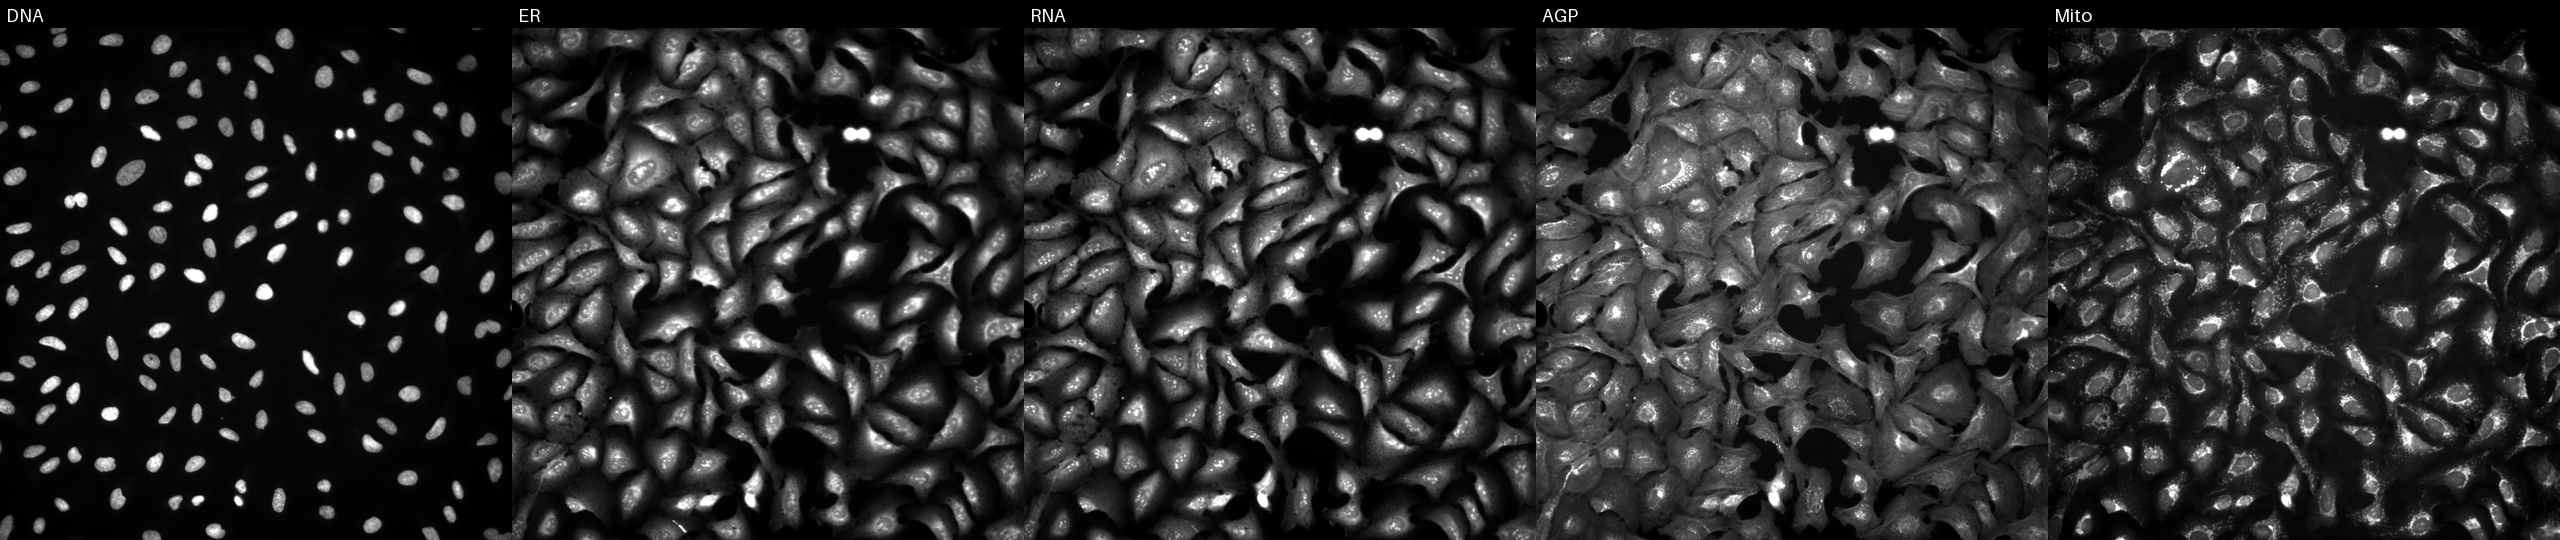
This image strip shows the five Cell Painting channels for a single field of U2OS cells overexpressing NANP via ORF transduction. Channels (left→right): DNA, ER, RNA, AGP, and Mito. Source 4, plate BR00124787, well B18.